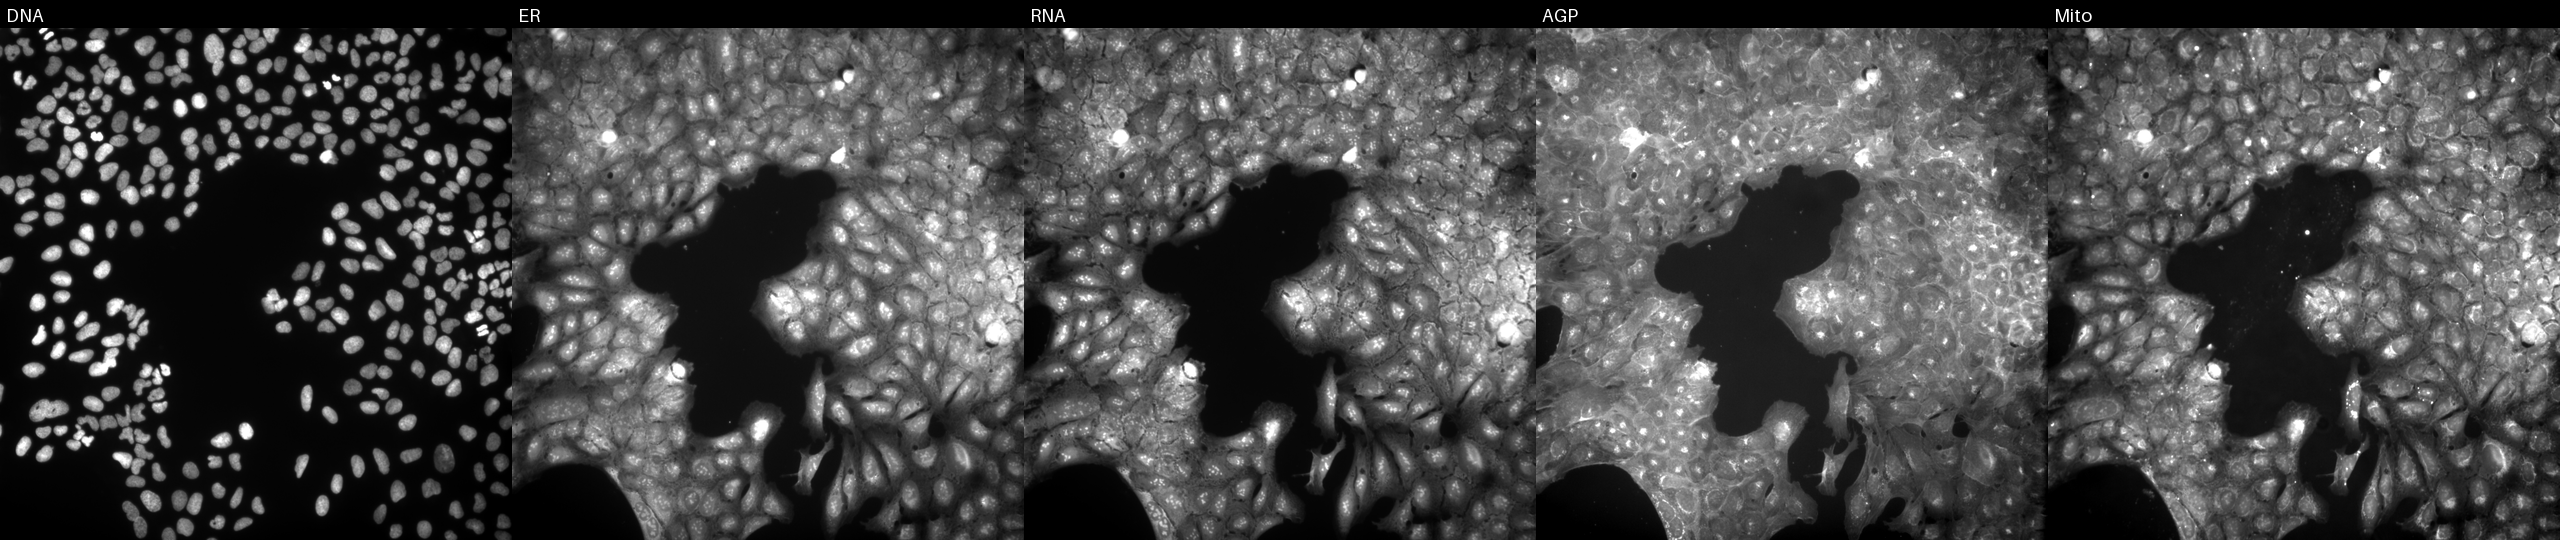
This image strip shows the five Cell Painting channels for a single field of U2OS cells perturbed with a small-molecule compound. Channels (left→right): DNA (nuclei); ER (endoplasmic reticulum); RNA (nucleoli and cytoplasmic RNA); AGP (actin cytoskeleton, Golgi, and plasma membrane); Mito (mitochondria).